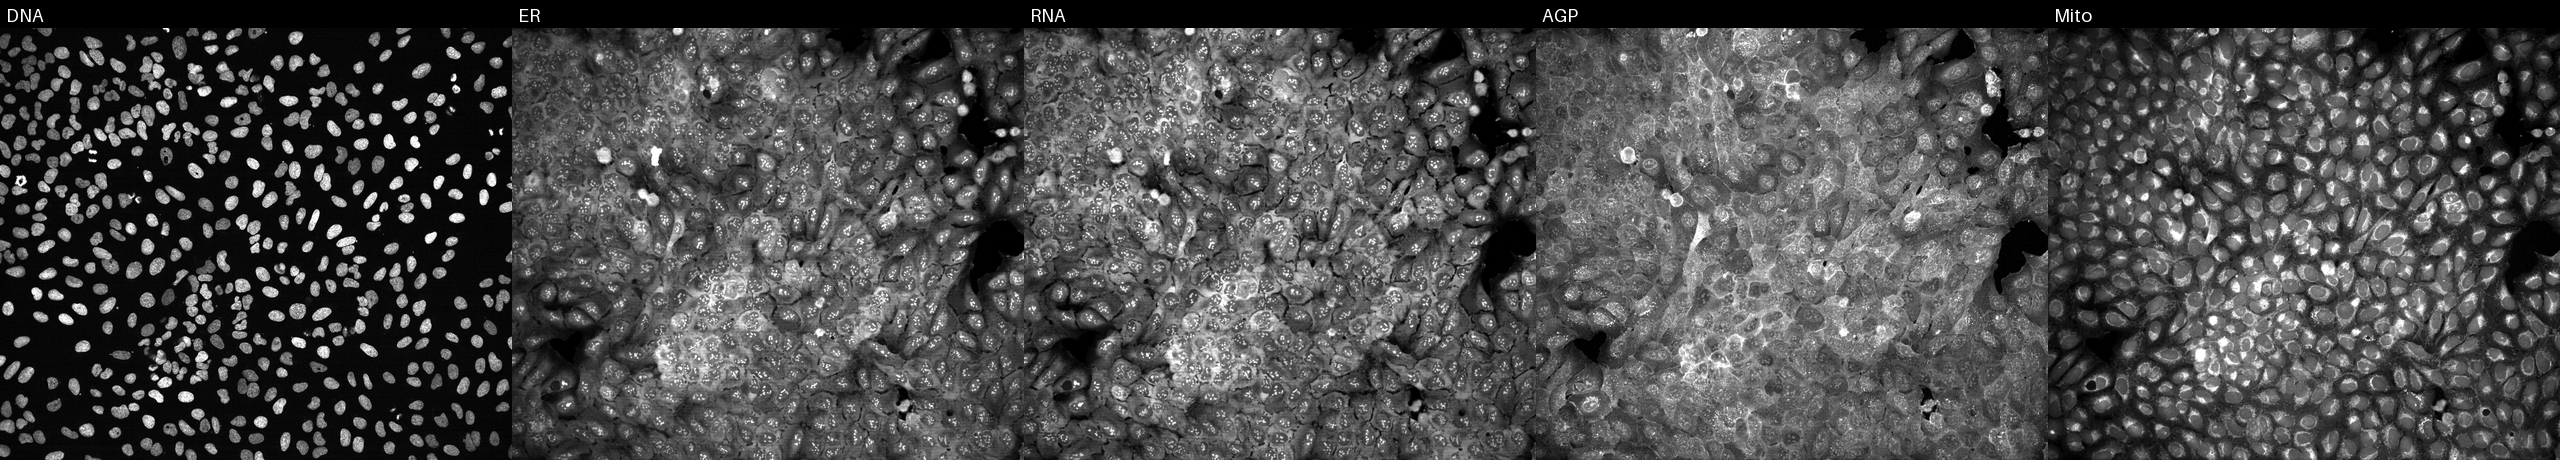
The five panels, left to right, show Hoechst 33342, concanavalin A, SYTO 14, phalloidin and WGA, MitoTracker. U2OS osteosarcoma cells with ST8SIA3 knocked out by CRISPR (JUMP id JCP2022_806813). Cell Painting assay, JUMP-CP dataset.